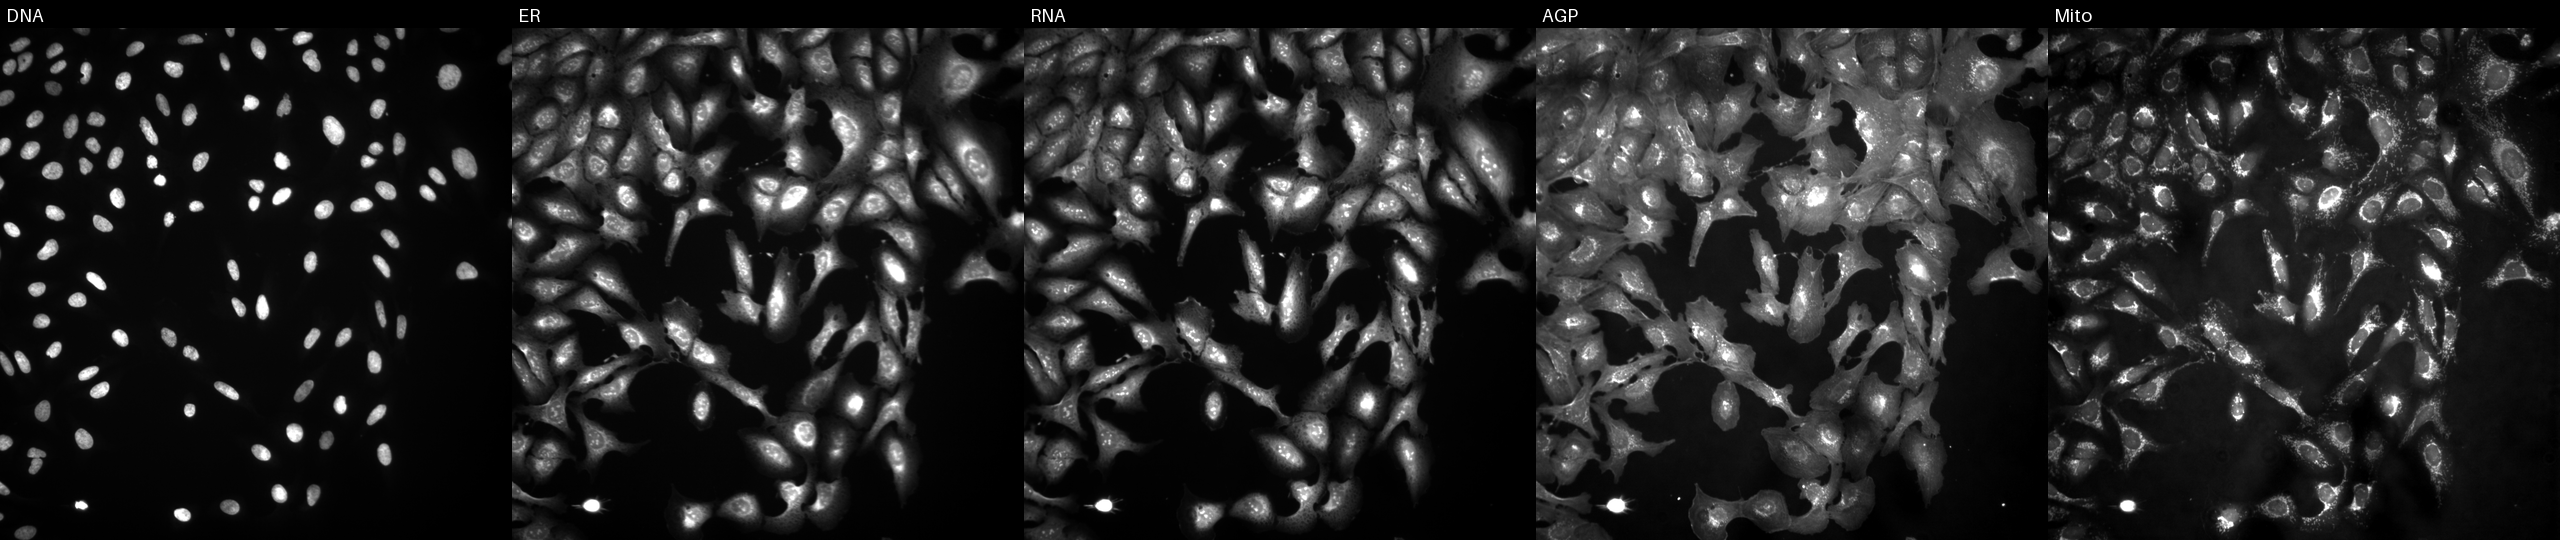
This image strip shows the five Cell Painting channels for a single field of U2OS cells expressing LUCIFERASE (ORF negative control). From left to right: DNA (nuclei); ER (endoplasmic reticulum); RNA (nucleoli and cytoplasmic RNA); AGP (actin cytoskeleton, Golgi, and plasma membrane); Mito (mitochondria). Source 4, plate BR00121543, well M22.